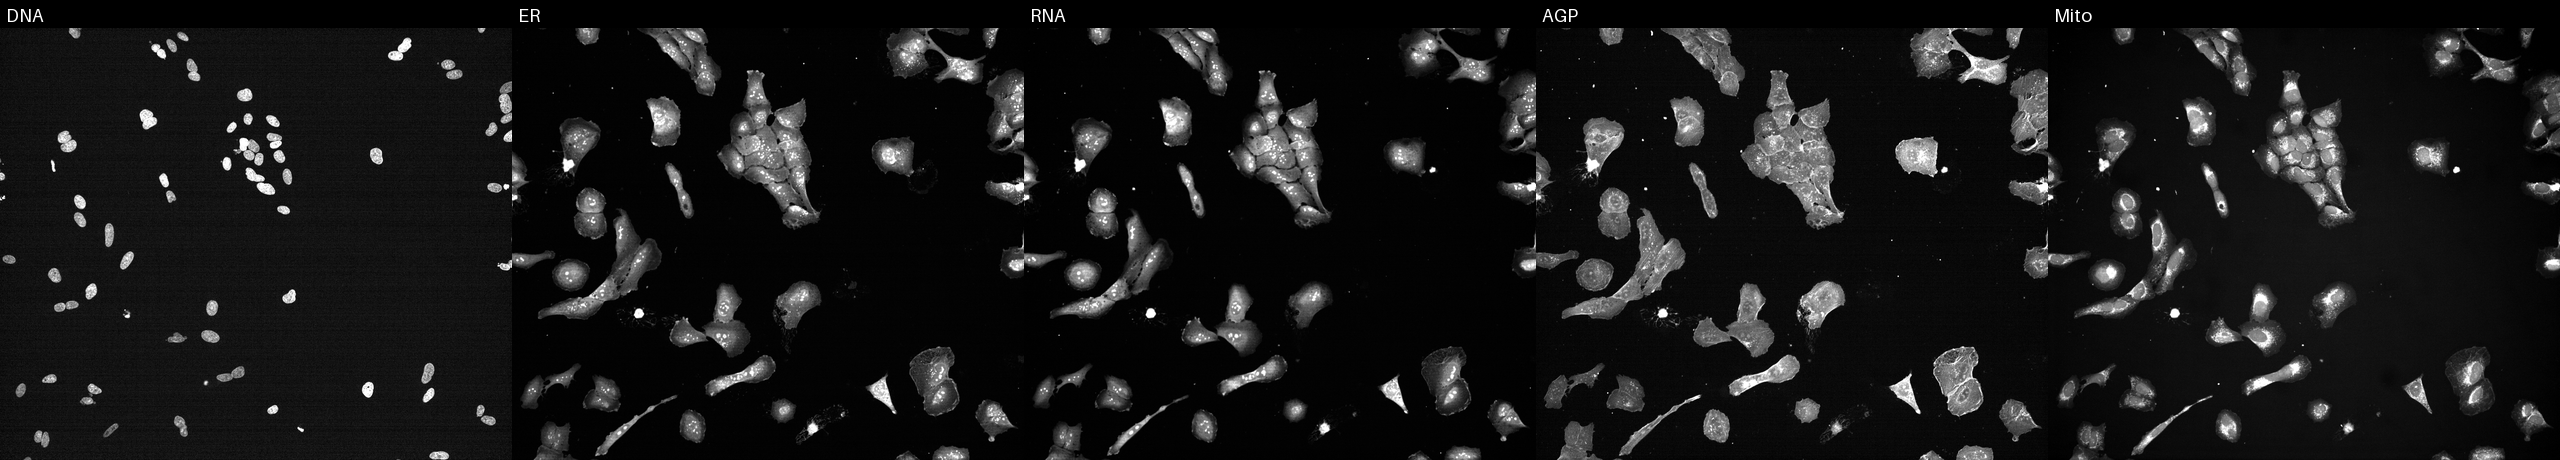
Channels (left→right): DNA, ER, RNA, AGP, and Mito. U2OS osteosarcoma cells treated with TC-S-7004 (positive-control compound). Cell Painting assay, JUMP-CP dataset.